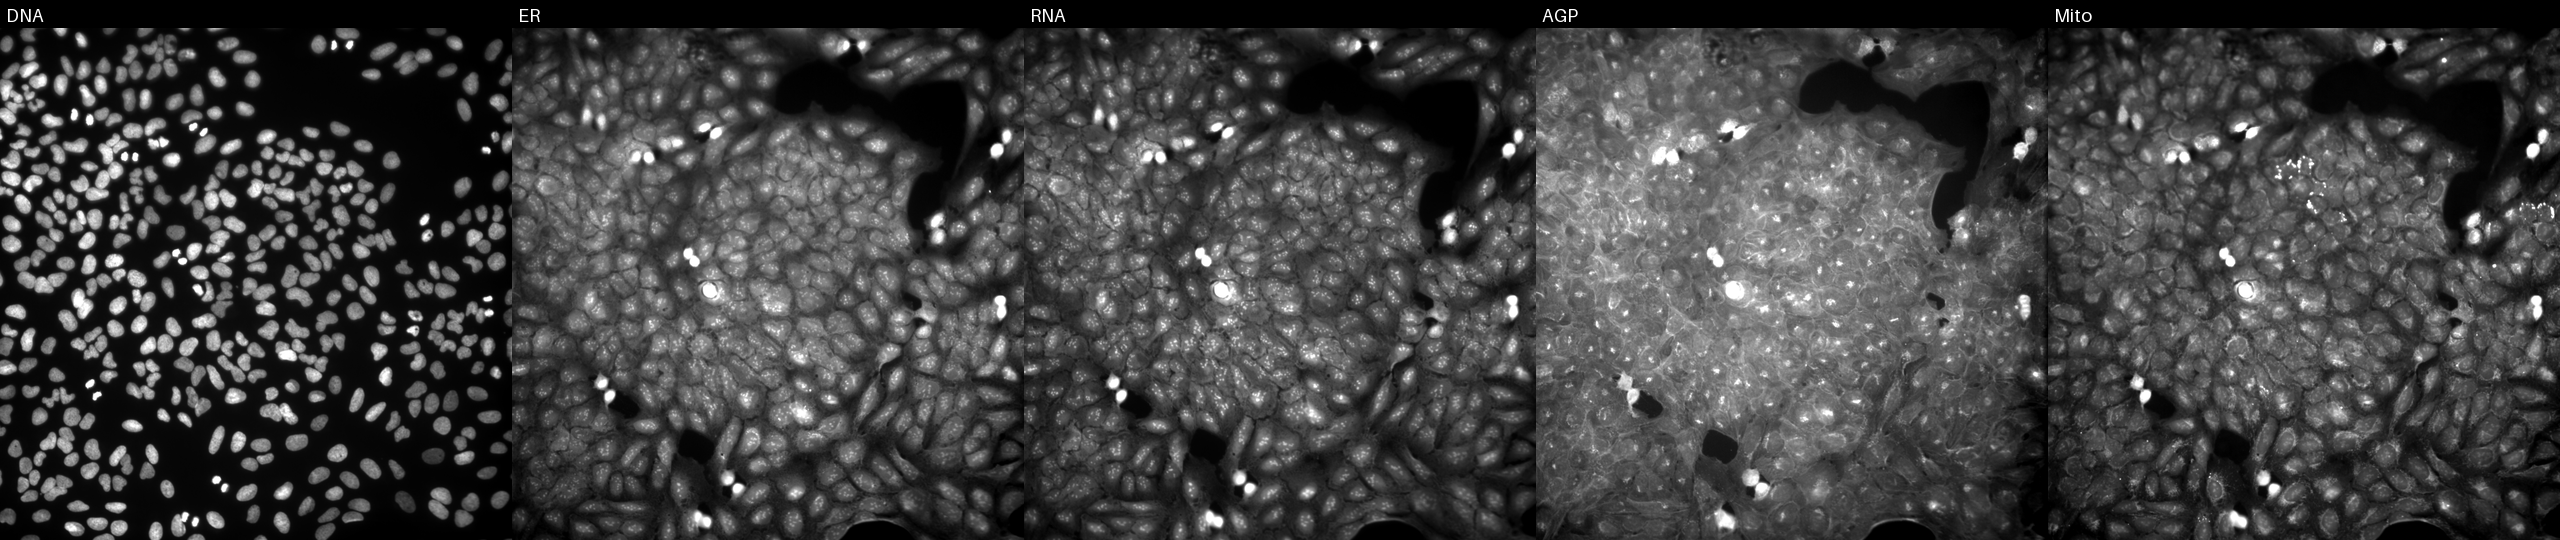
The five panels, left to right, show DNA (nuclei); ER (endoplasmic reticulum); RNA (nucleoli and cytoplasmic RNA); AGP (actin cytoskeleton, Golgi, and plasma membrane); Mito (mitochondria). U2OS osteosarcoma cells perturbed with a small-molecule compound [SMILES: COc1cc(-c2ncnn2-c2cccc(Cl)c2C)cc(OC)c1OC]. Cell Painting assay, JUMP-CP dataset. Source 9, plate GR00003381, well AB30.